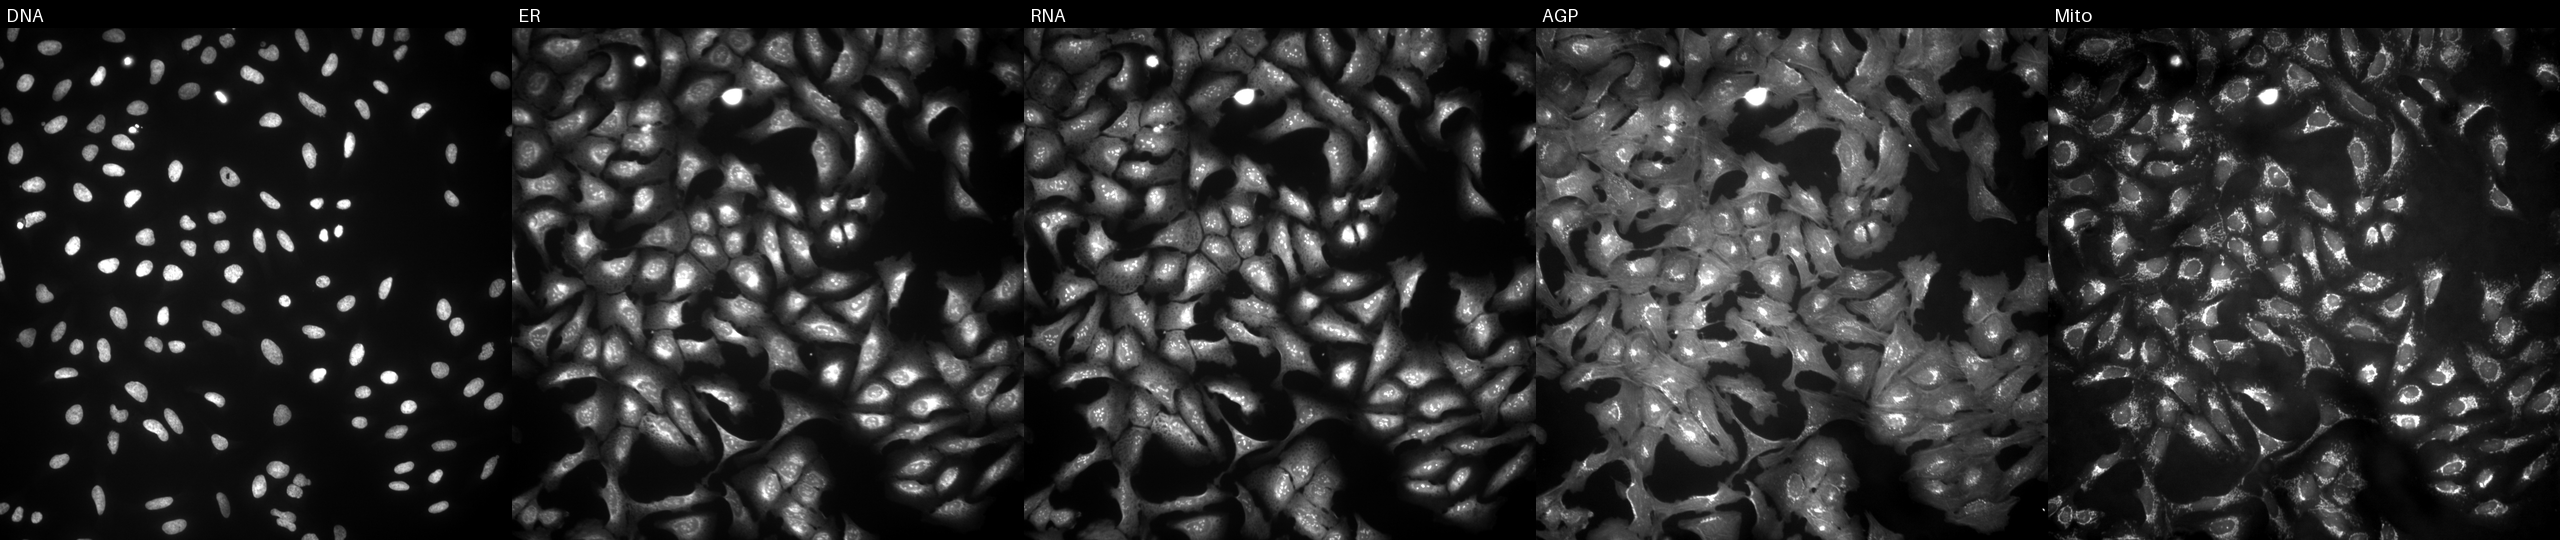
Five-channel Cell Painting image of U2OS cells with ESS2 overexpressed (ORF) (JUMP id JCP2022_901744). Channels (left→right): DNA, ER, RNA, AGP, and Mito.